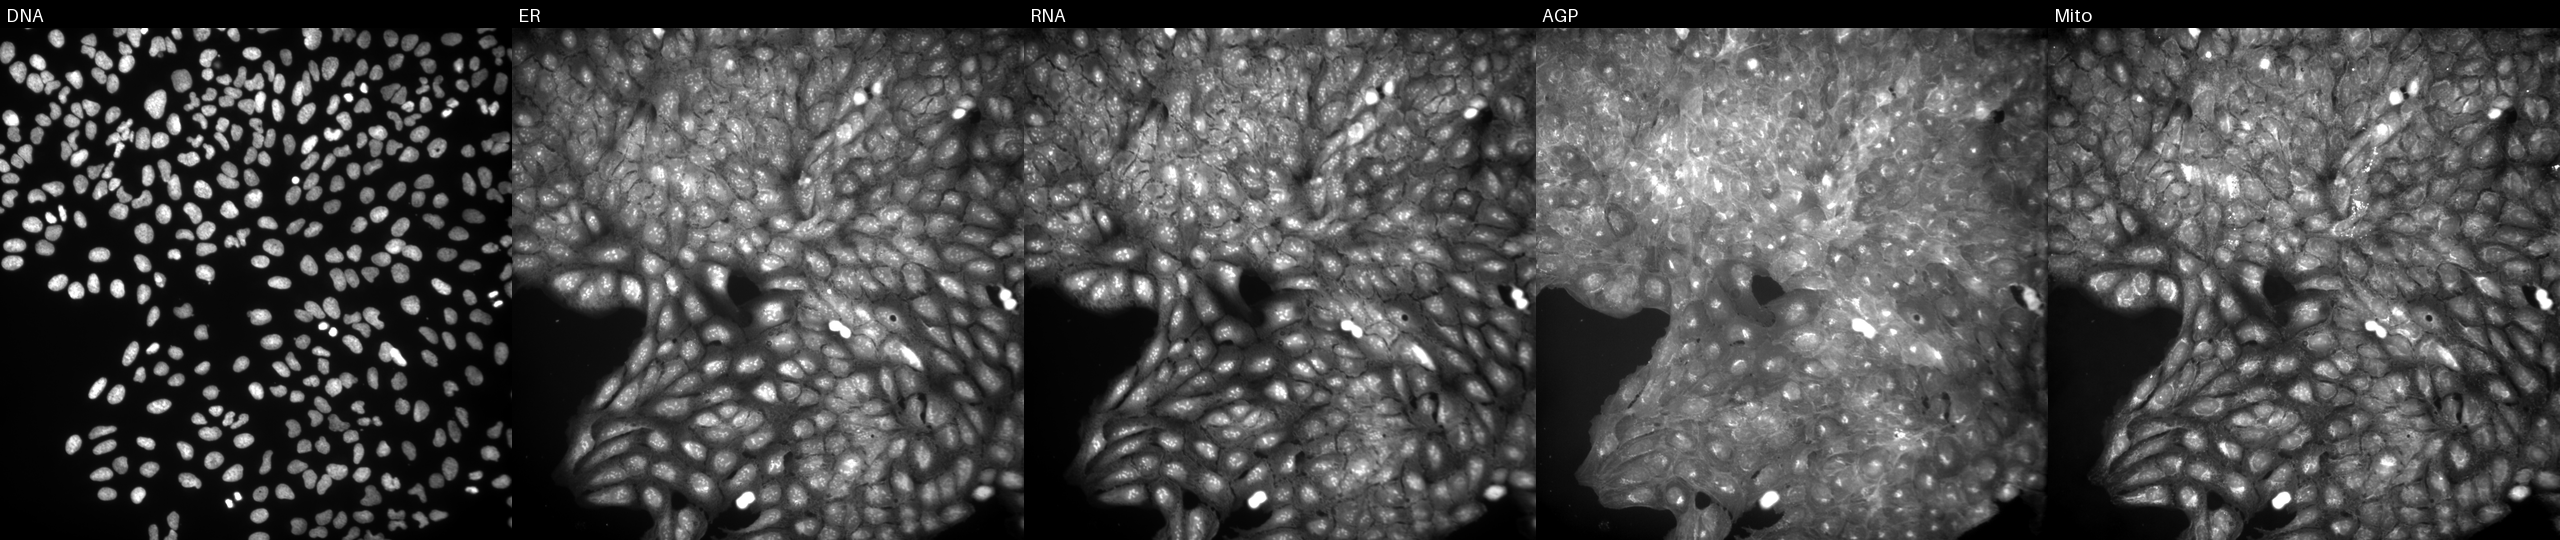
The five panels, left to right, show DNA, ER, RNA, AGP, and Mito. U2OS osteosarcoma cells exposed to a small-molecule compound (InChIKey VGHUNHMCOJGJSJ-UHFFFAOYSA-N) [SMILES: CCC(=O)Oc1ccc(-c2cnc3ccccc3n2)cc1]. Cell Painting assay, JUMP-CP dataset.